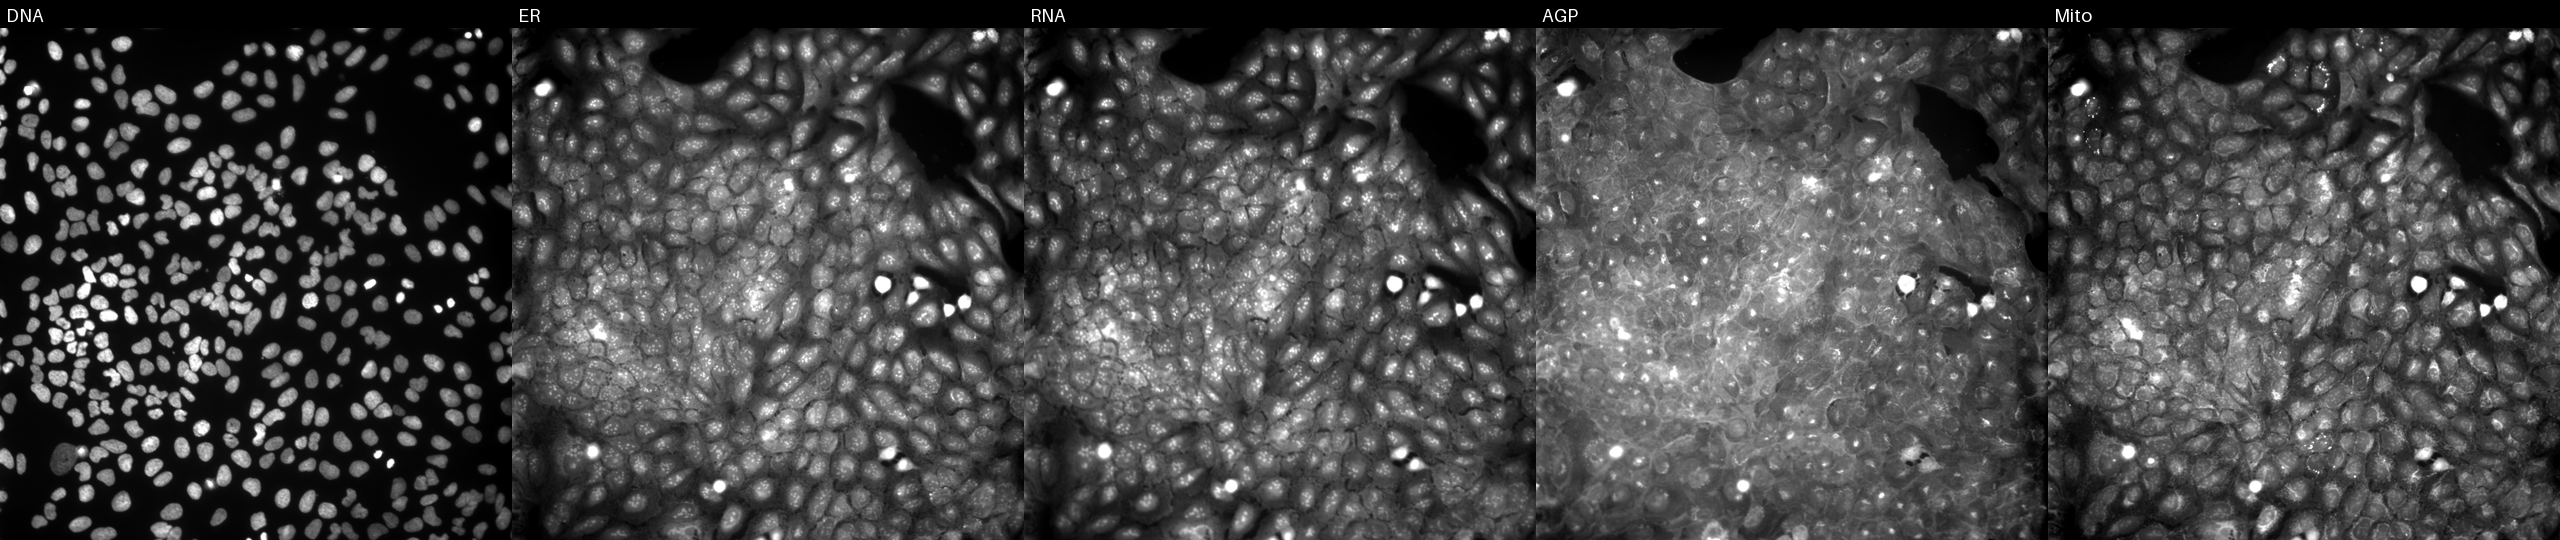
U2OS cells, Cell Painting assay, exposed to a small-molecule compound (InChIKey SLRUSIRASCXTAJ-UHFFFAOYSA-N). From left to right: DNA (nuclei); ER (endoplasmic reticulum); RNA (nucleoli and cytoplasmic RNA); AGP (actin cytoskeleton, Golgi, and plasma membrane); Mito (mitochondria). Each panel is percentile-stretched 16-bit fluorescence. Source 9, plate GR00003381, well Y13.